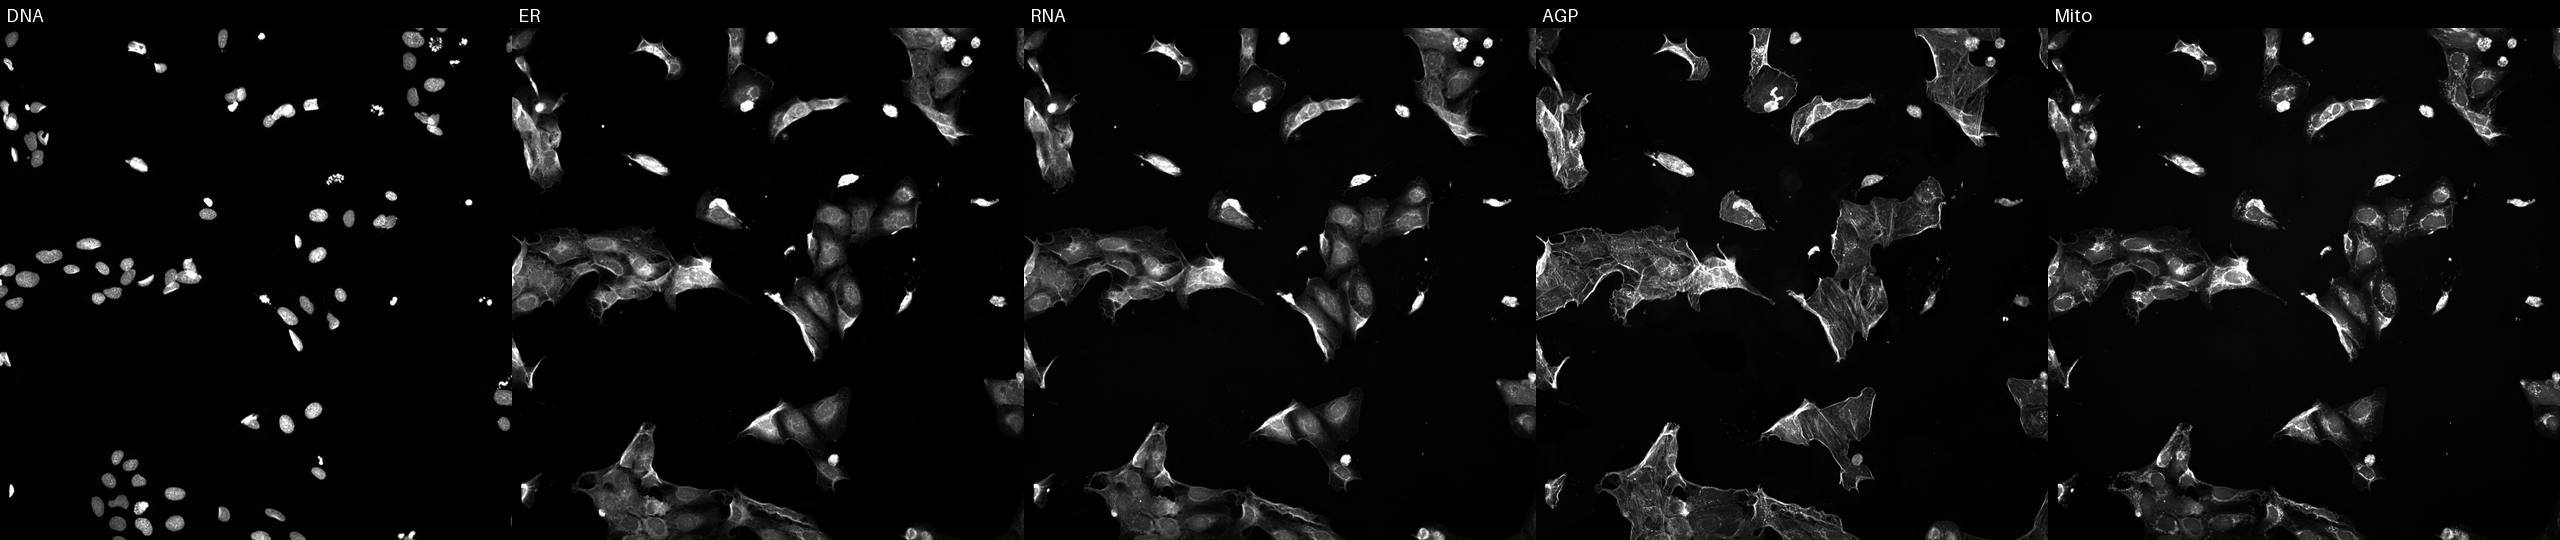
This image strip shows the five Cell Painting channels for a single field of U2OS cells exposed to a small-molecule compound (InChIKey RVAQIUULWULRNW-UHFFFAOYSA-N). Panels show, left to right, Hoechst 33342, concanavalin A, SYTO 14, phalloidin and WGA, MitoTracker. Source 5, plate ACPJUM012, well L22.